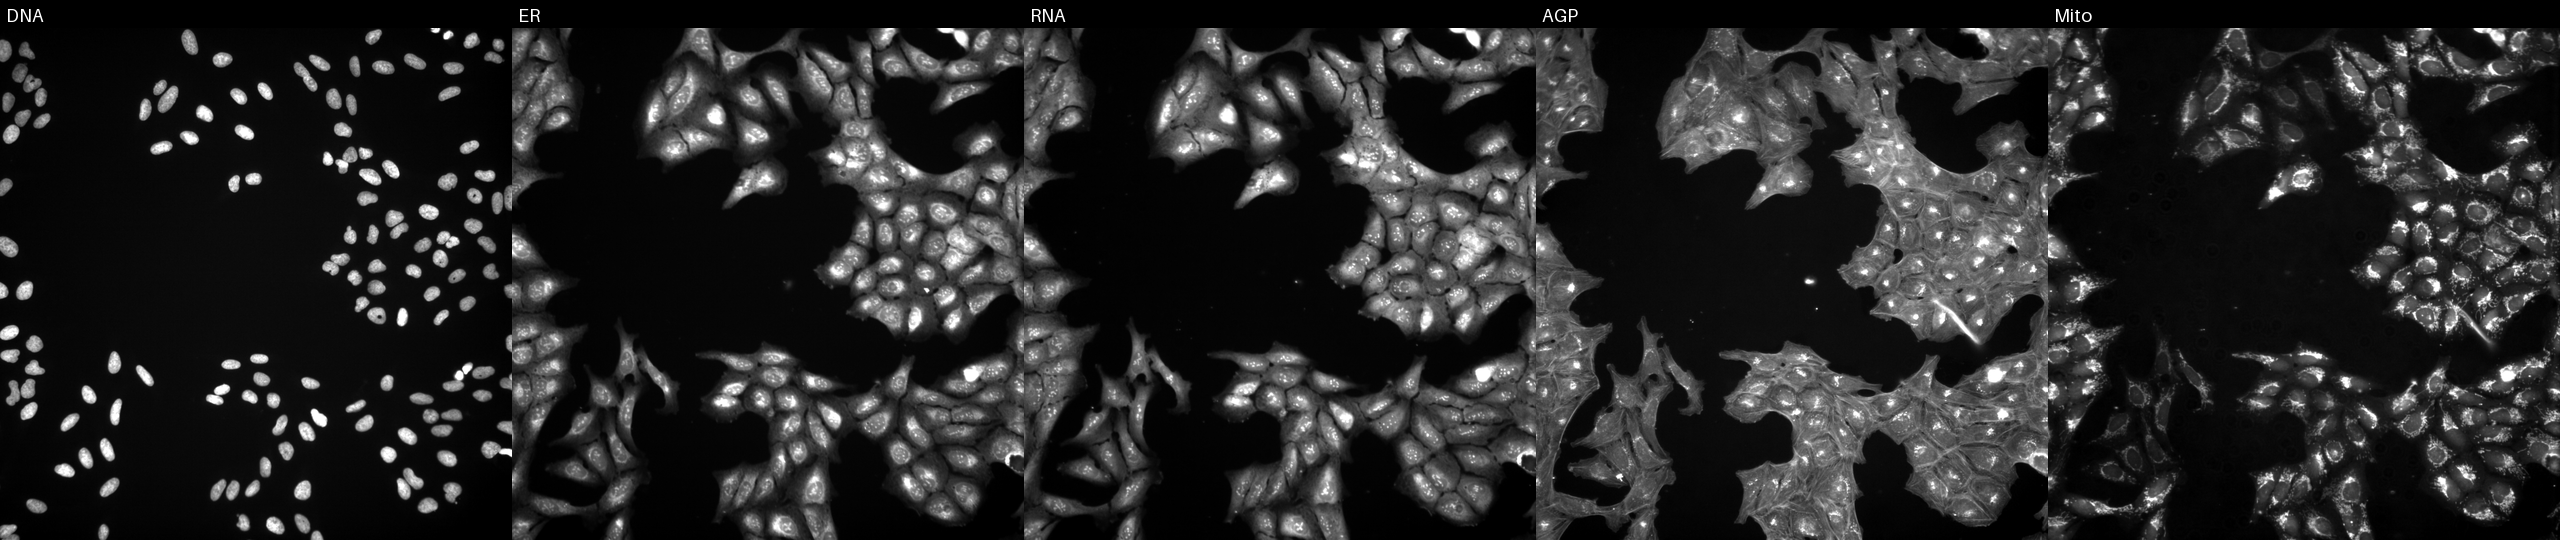
This image strip shows the five Cell Painting channels for a single field of U2OS cells exposed to DMSO alone as a negative control. The five panels, left to right, show DNA, ER, RNA, AGP, and Mito. Source 3, plate JCPQC052, well B12.